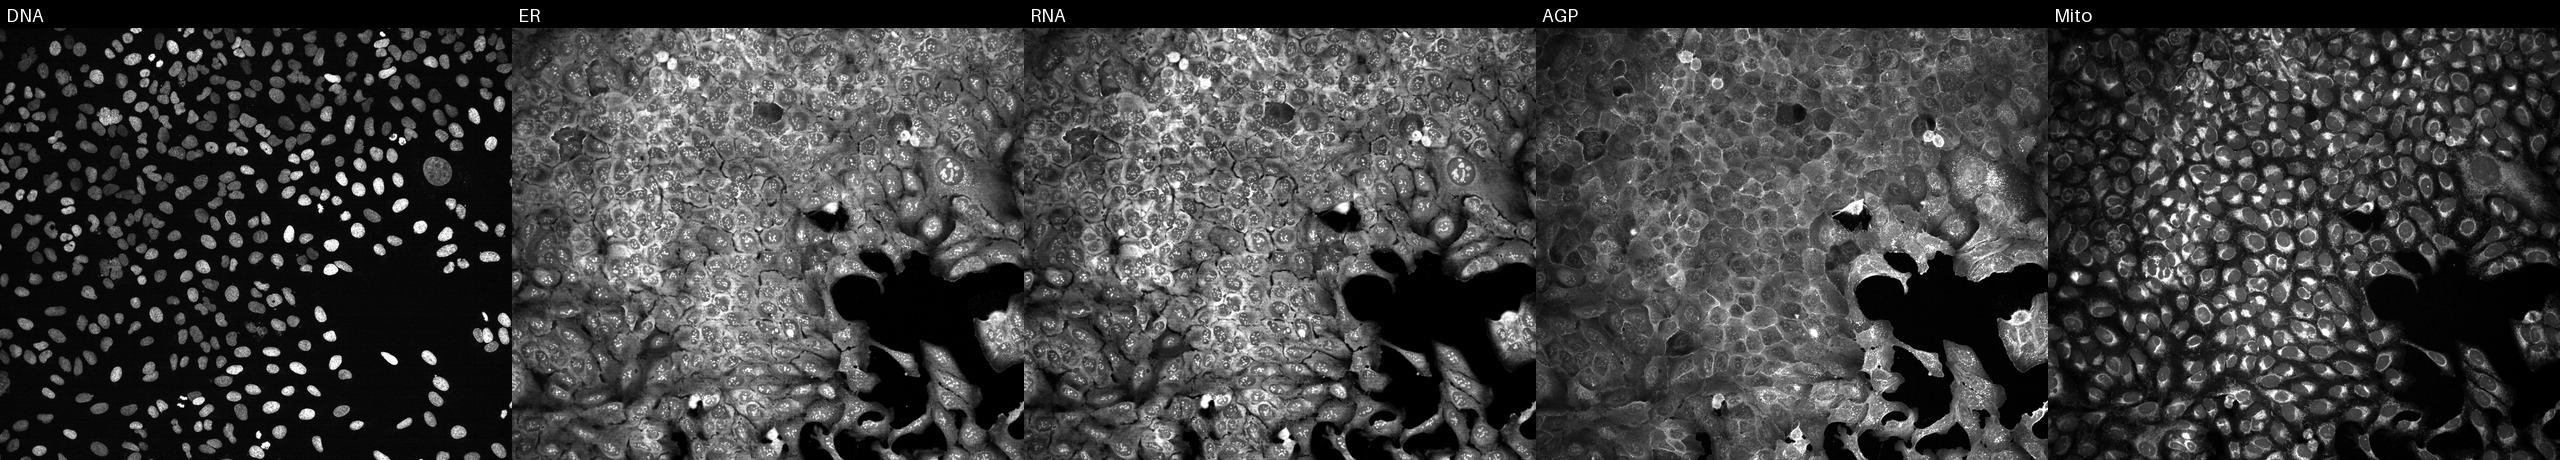
JUMP Cell Painting — CRISPR plate. U2OS cells CRISPR-edited to disrupt BCHE (JUMP id JCP2022_800835). The five panels, left to right, show Hoechst 33342, concanavalin A, SYTO 14, phalloidin and WGA, MitoTracker. Source 13, plate CP-CC9-R6-19, well B19.